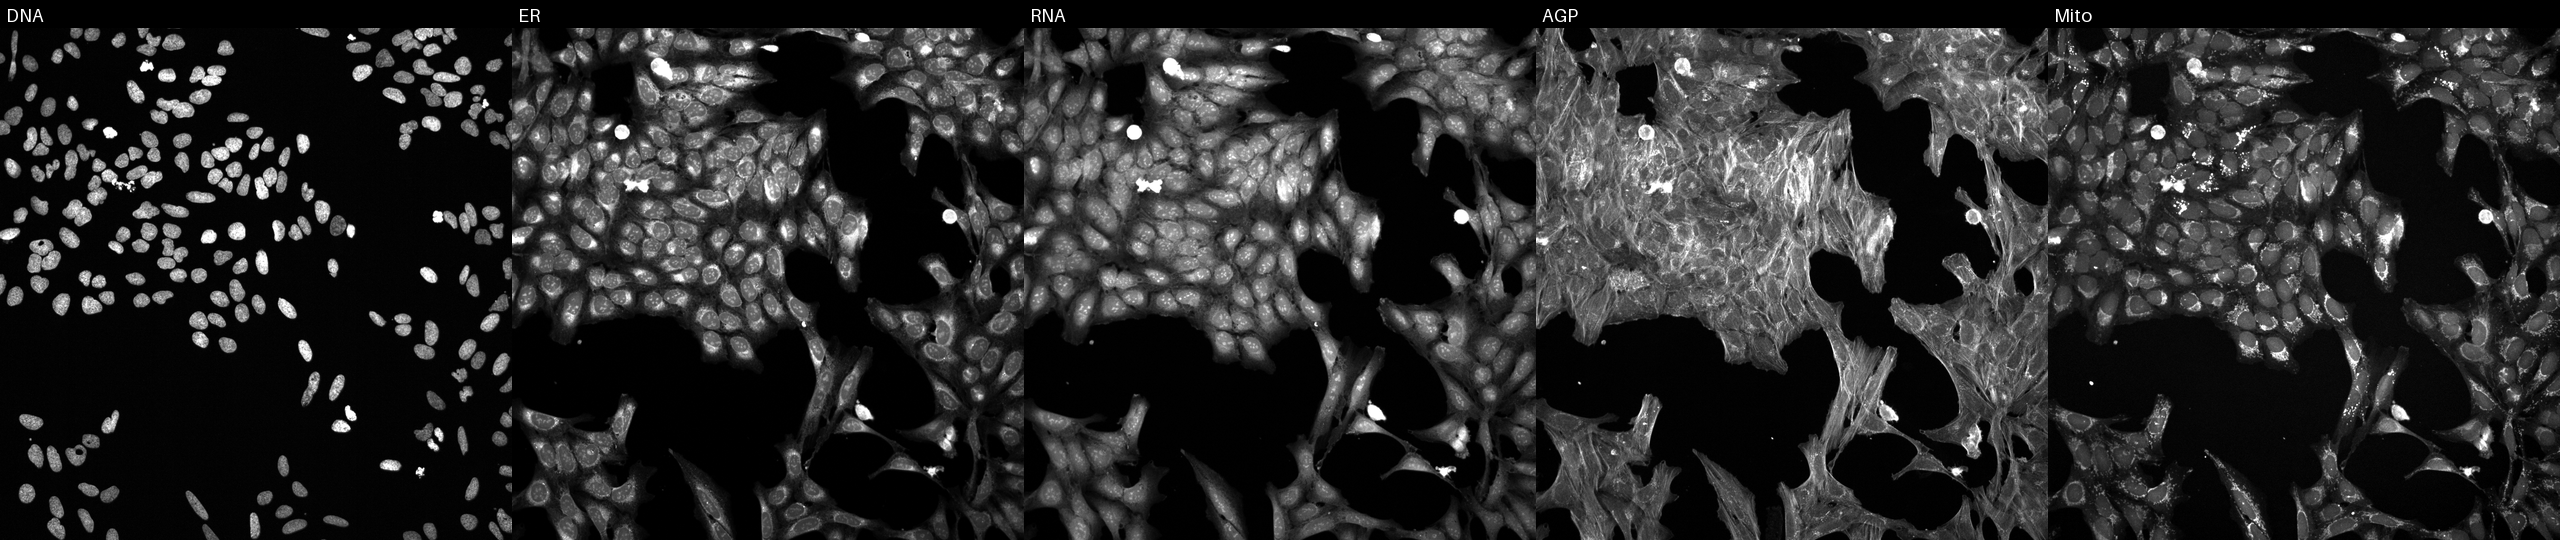
Five-channel Cell Painting image of U2OS cells exposed to a small-molecule compound (InChIKey CDMGBJANTYXAIV-UHFFFAOYSA-N) (JUMP id JCP2022_010404). The five panels, left to right, show DNA, ER, RNA, AGP, and Mito.